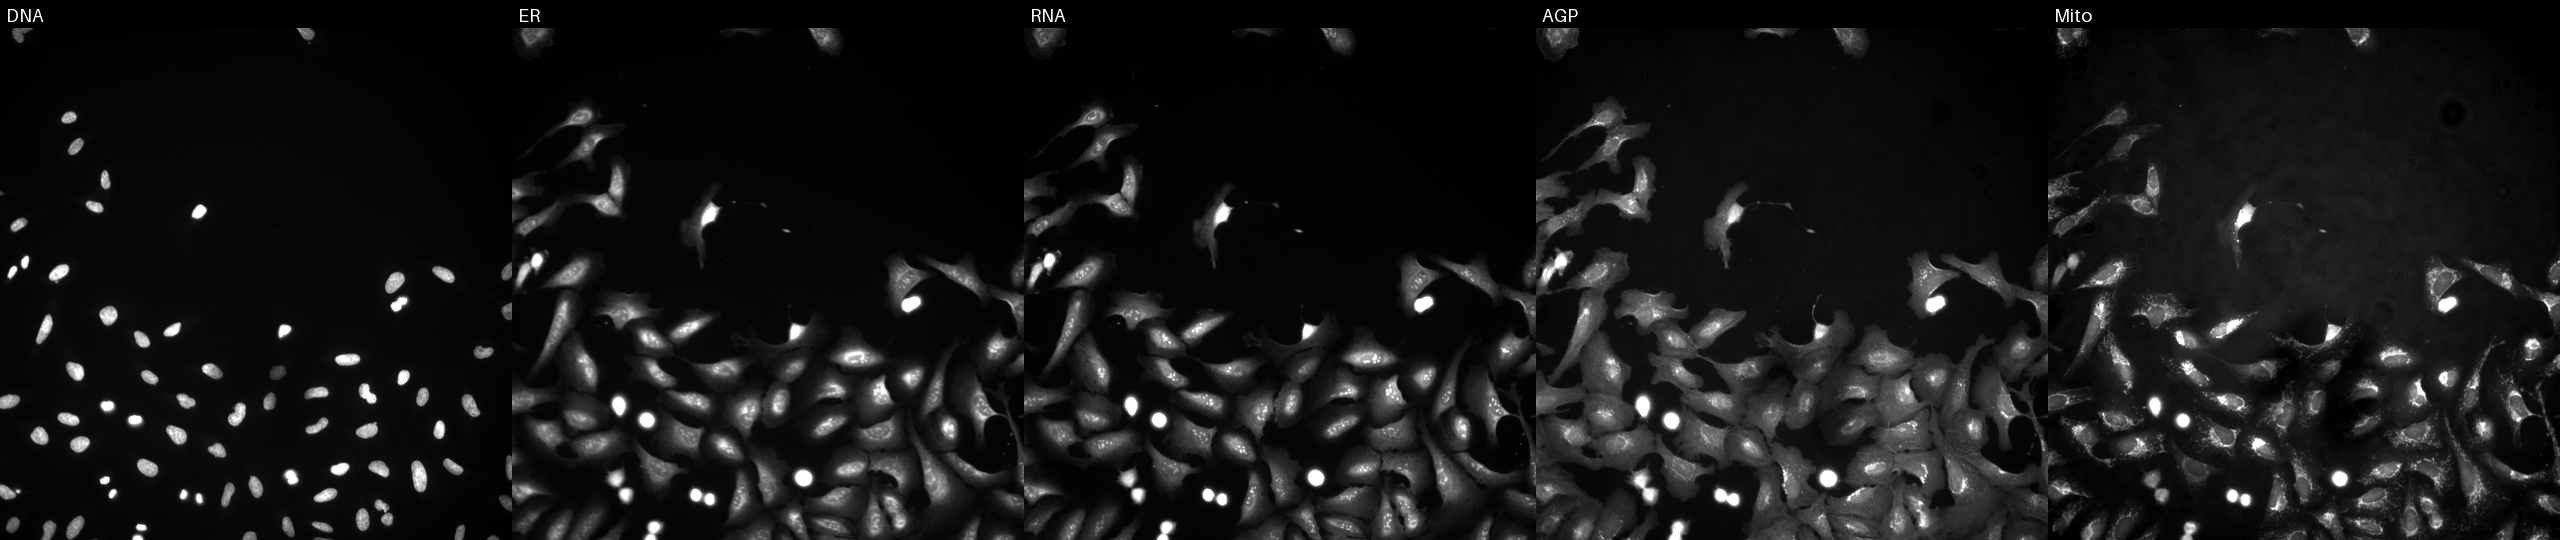
This image strip shows the five Cell Painting channels for a single field of U2OS cells overexpressing AFAP1L1 via ORF transduction. The five panels, left to right, show DNA (nuclei); ER (endoplasmic reticulum); RNA (nucleoli and cytoplasmic RNA); AGP (actin cytoskeleton, Golgi, and plasma membrane); Mito (mitochondria). Source 4, plate BR00124790, well M02.